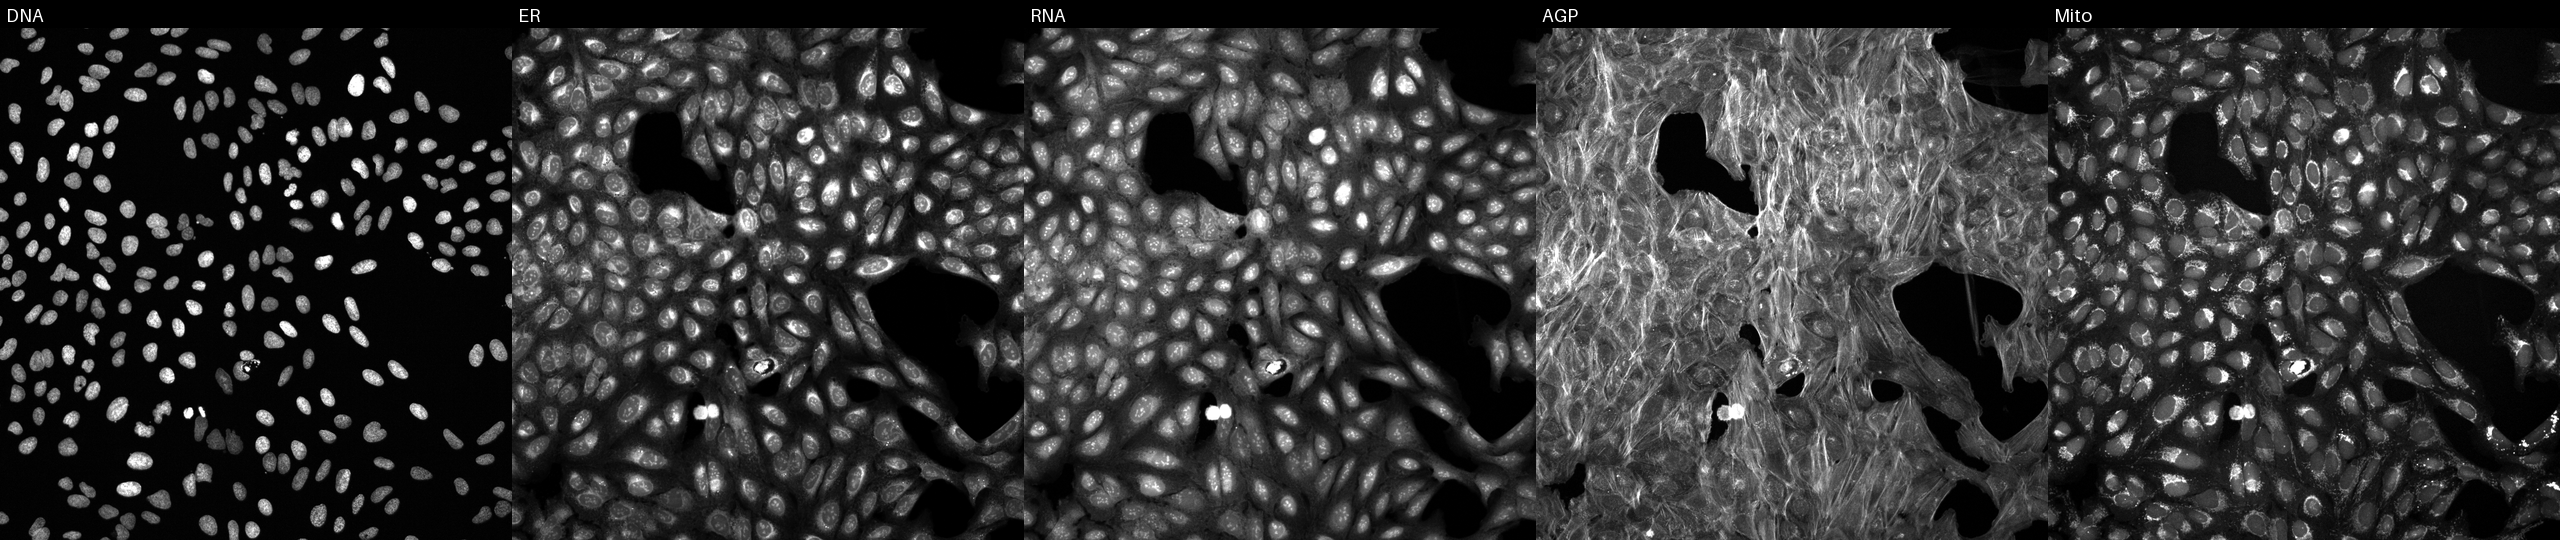
U2OS cells, Cell Painting assay, exposed to a small-molecule compound. The five panels, left to right, show Hoechst 33342, concanavalin A, SYTO 14, phalloidin and WGA, MitoTracker. Each panel is percentile-stretched 16-bit fluorescence. Source 6, plate 110000293093, well F23.